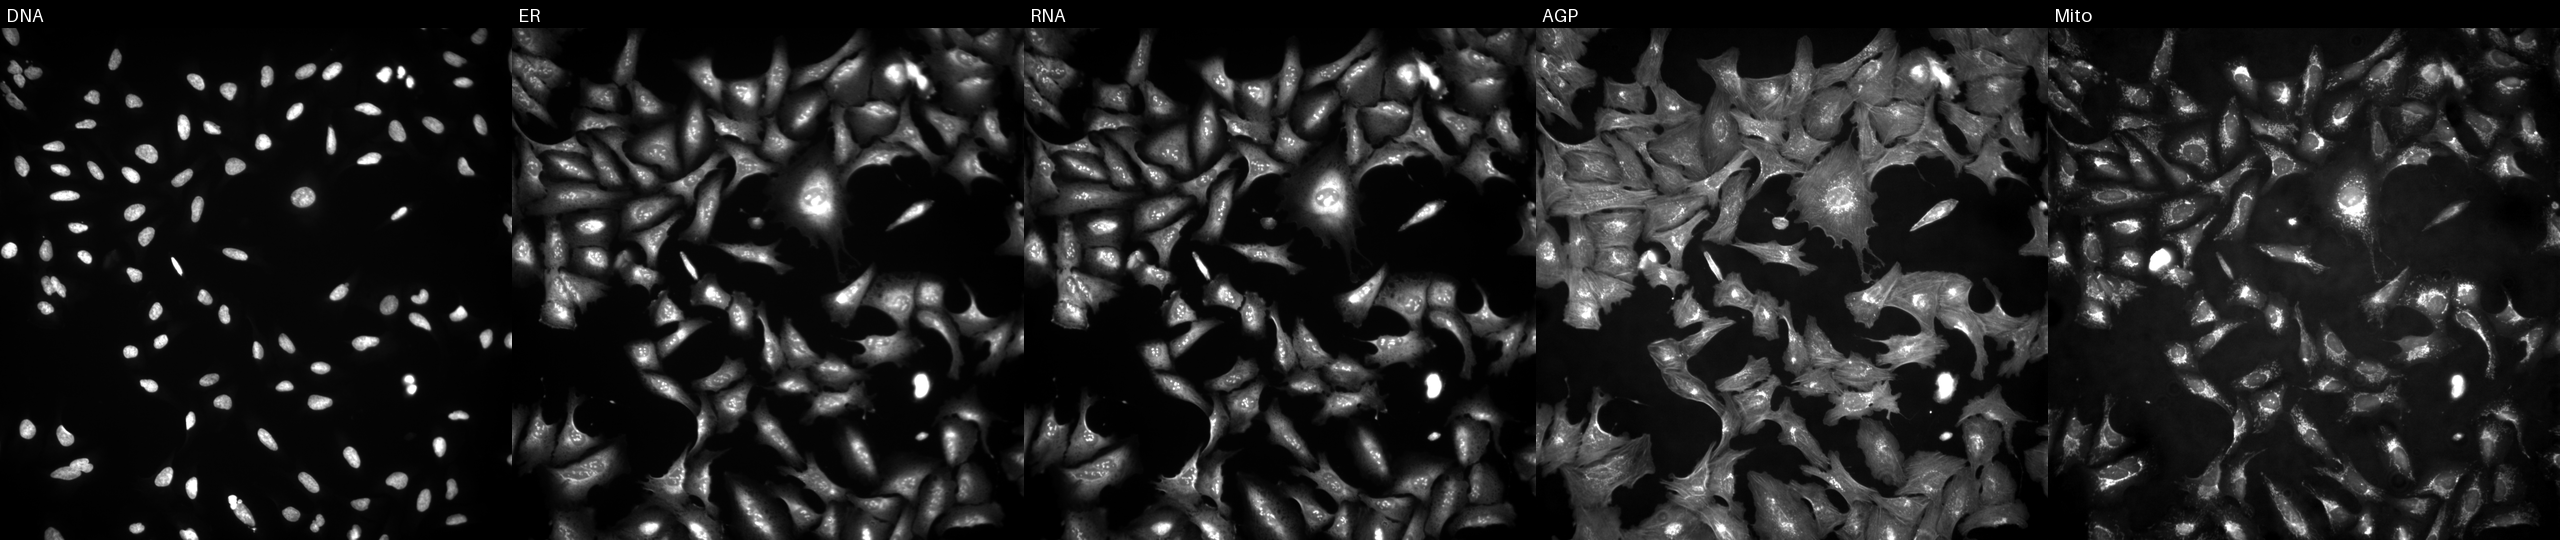
This image strip shows the five Cell Painting channels for a single field of U2OS cells overexpressing NET1 via ORF transduction (JUMP id JCP2022_907088). From left to right: DNA (nuclei); ER (endoplasmic reticulum); RNA (nucleoli and cytoplasmic RNA); AGP (actin cytoskeleton, Golgi, and plasma membrane); Mito (mitochondria).